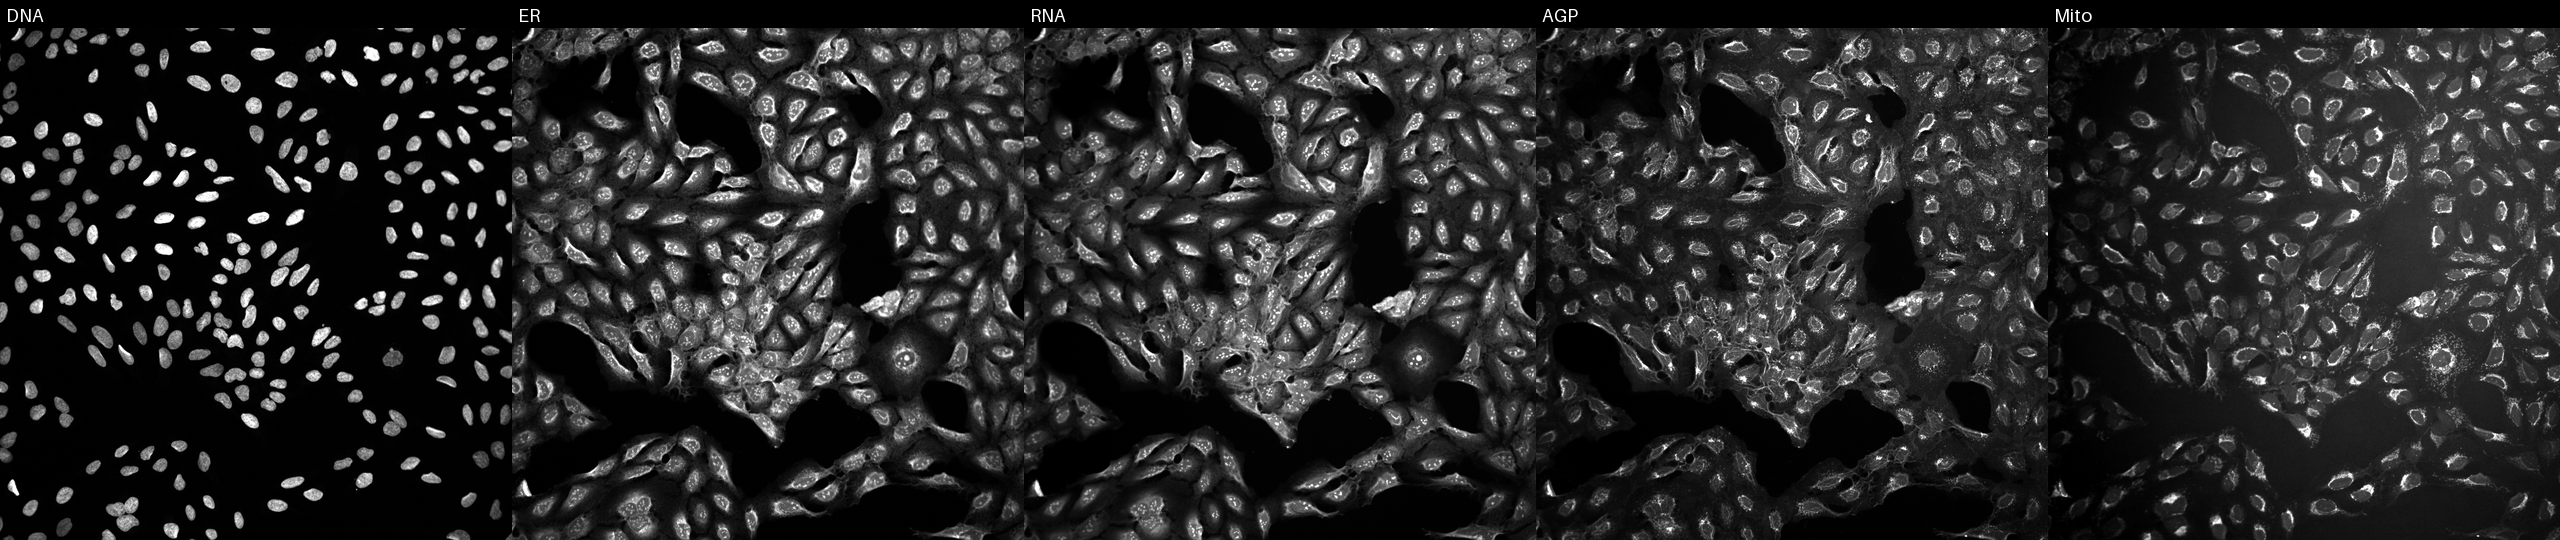
This image strip shows the five Cell Painting channels for a single field of U2OS cells exposed to a small-molecule compound (InChIKey PYNXFZCZUAOOQC-UHFFFAOYSA-N) [SMILES: CCOC(=O)C(C)CC(Cc1ccc(-c2ccccc2)cc1)NC(=O)CCC(=O)O] (JUMP id JCP2022_071811). Panels show, left to right, Hoechst 33342, concanavalin A, SYTO 14, phalloidin and WGA, MitoTracker.